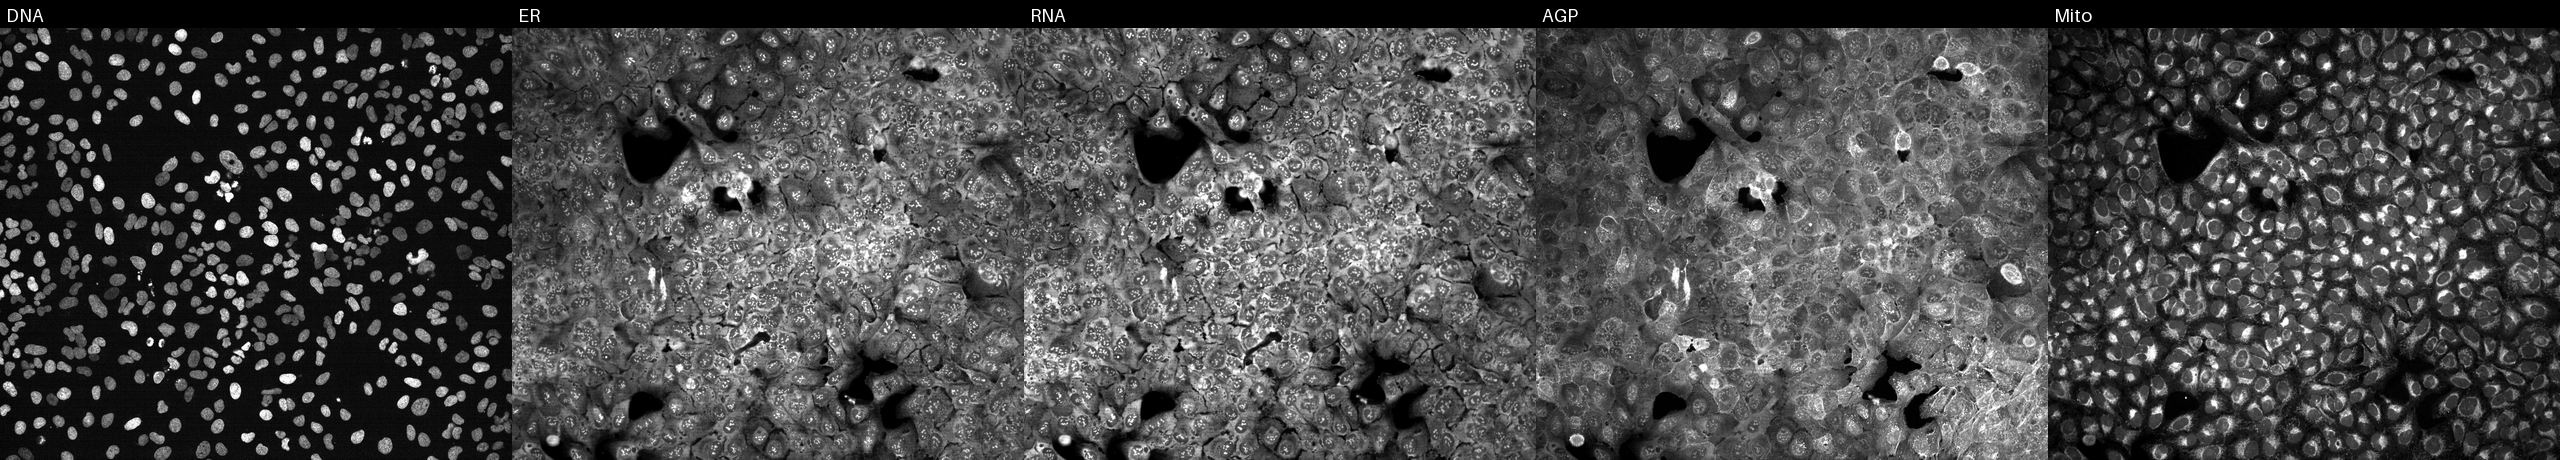
JUMP Cell Painting — CRISPR plate. U2OS cells with WDR31 knocked out by CRISPR (JUMP id JCP2022_807681). Channels (left→right): DNA (nuclei); ER (endoplasmic reticulum); RNA (nucleoli and cytoplasmic RNA); AGP (actin cytoskeleton, Golgi, and plasma membrane); Mito (mitochondria).